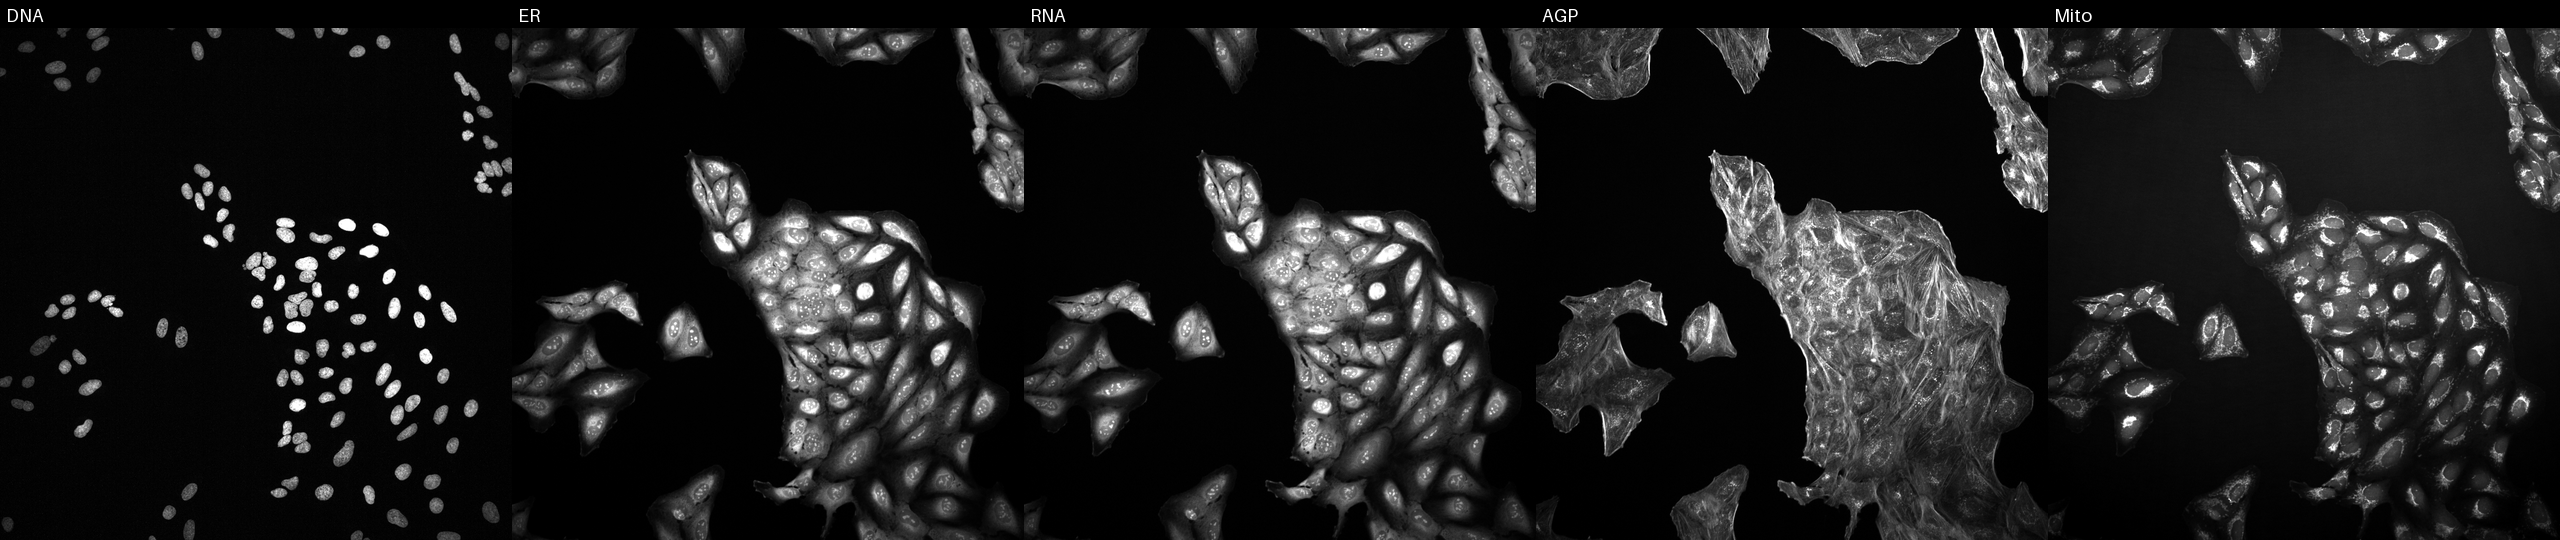
Five-channel Cell Painting image of U2OS cells exposed to a small-molecule compound (InChIKey TXUZVZSFRXZGTL-UHFFFAOYSA-N). Channels (left→right): DNA, ER, RNA, AGP, and Mito.